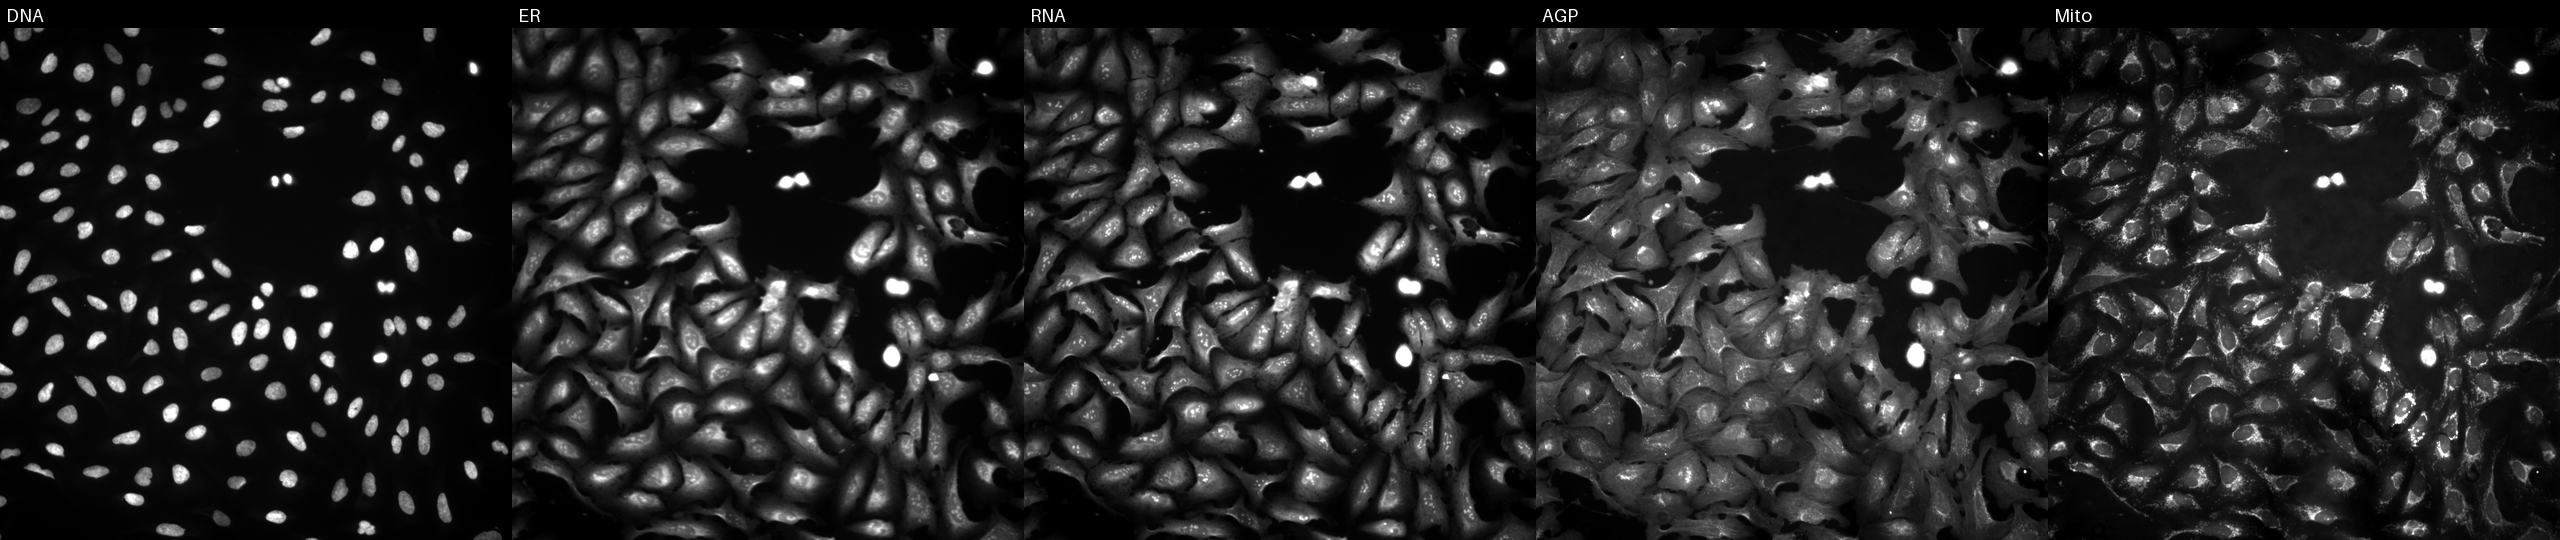
Five-channel Cell Painting image of U2OS cells overexpressing EMILIN1 via ORF transduction (JUMP id JCP2022_910811). The five panels, left to right, show DNA, ER, RNA, AGP, and Mito.